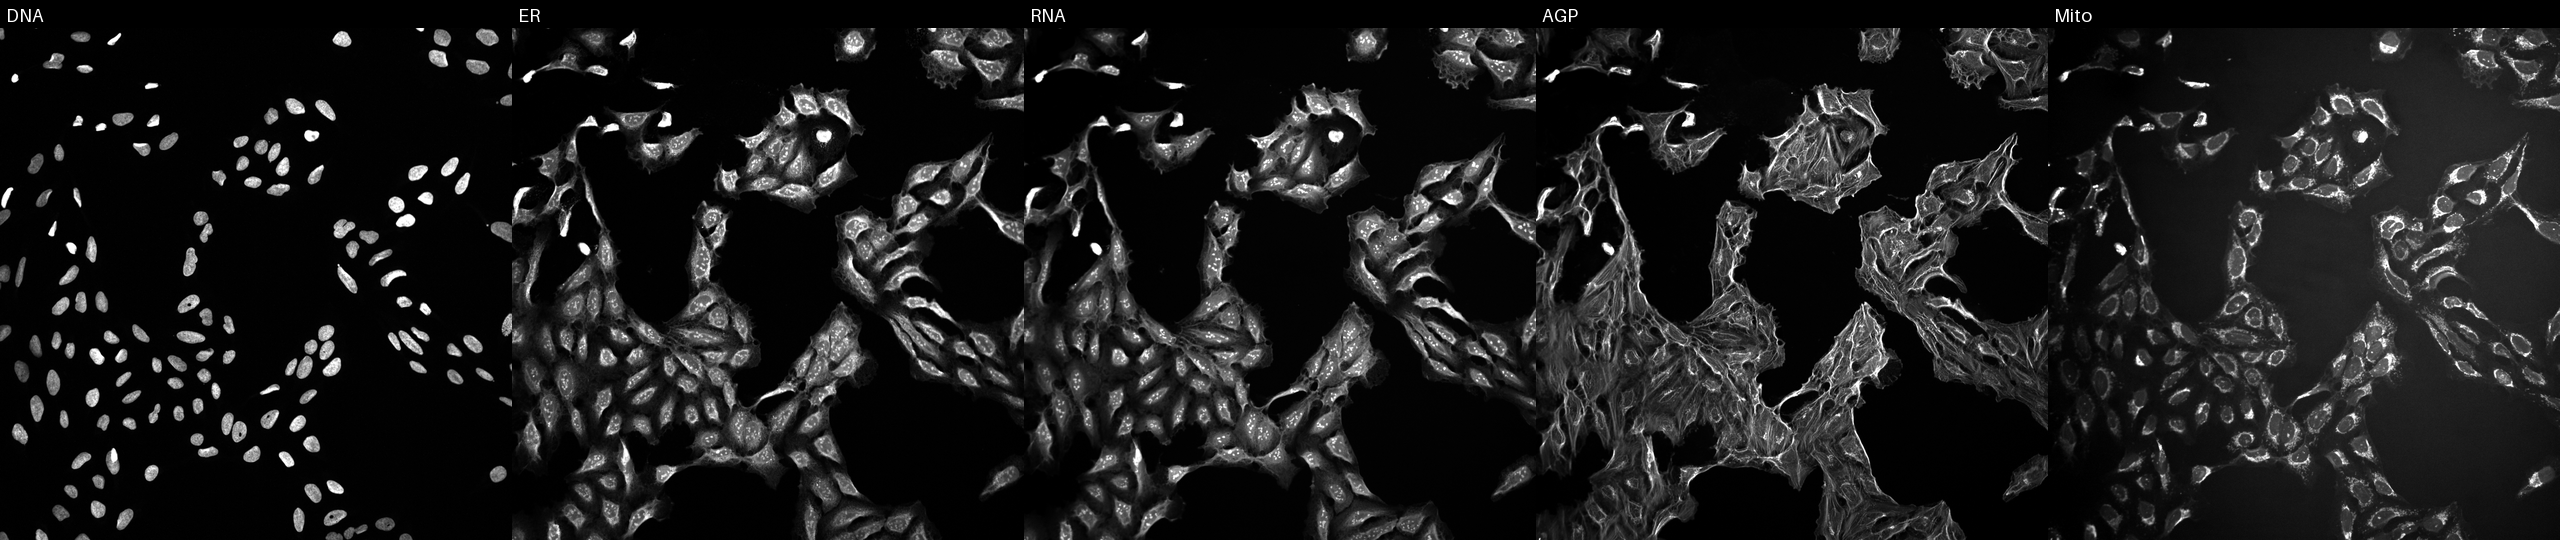
JUMP Cell Painting — TARGET2 plate. U2OS cells perturbed with a small-molecule compound [SMILES: O=C1NC(=O)C2(CCOc3ccc(F)cc32)N1] (JUMP id JCP2022_052259). From left to right: DNA (nuclei); ER (endoplasmic reticulum); RNA (nucleoli and cytoplasmic RNA); AGP (actin cytoskeleton, Golgi, and plasma membrane); Mito (mitochondria). Source 10, plate Dest210726-160150, well N18.